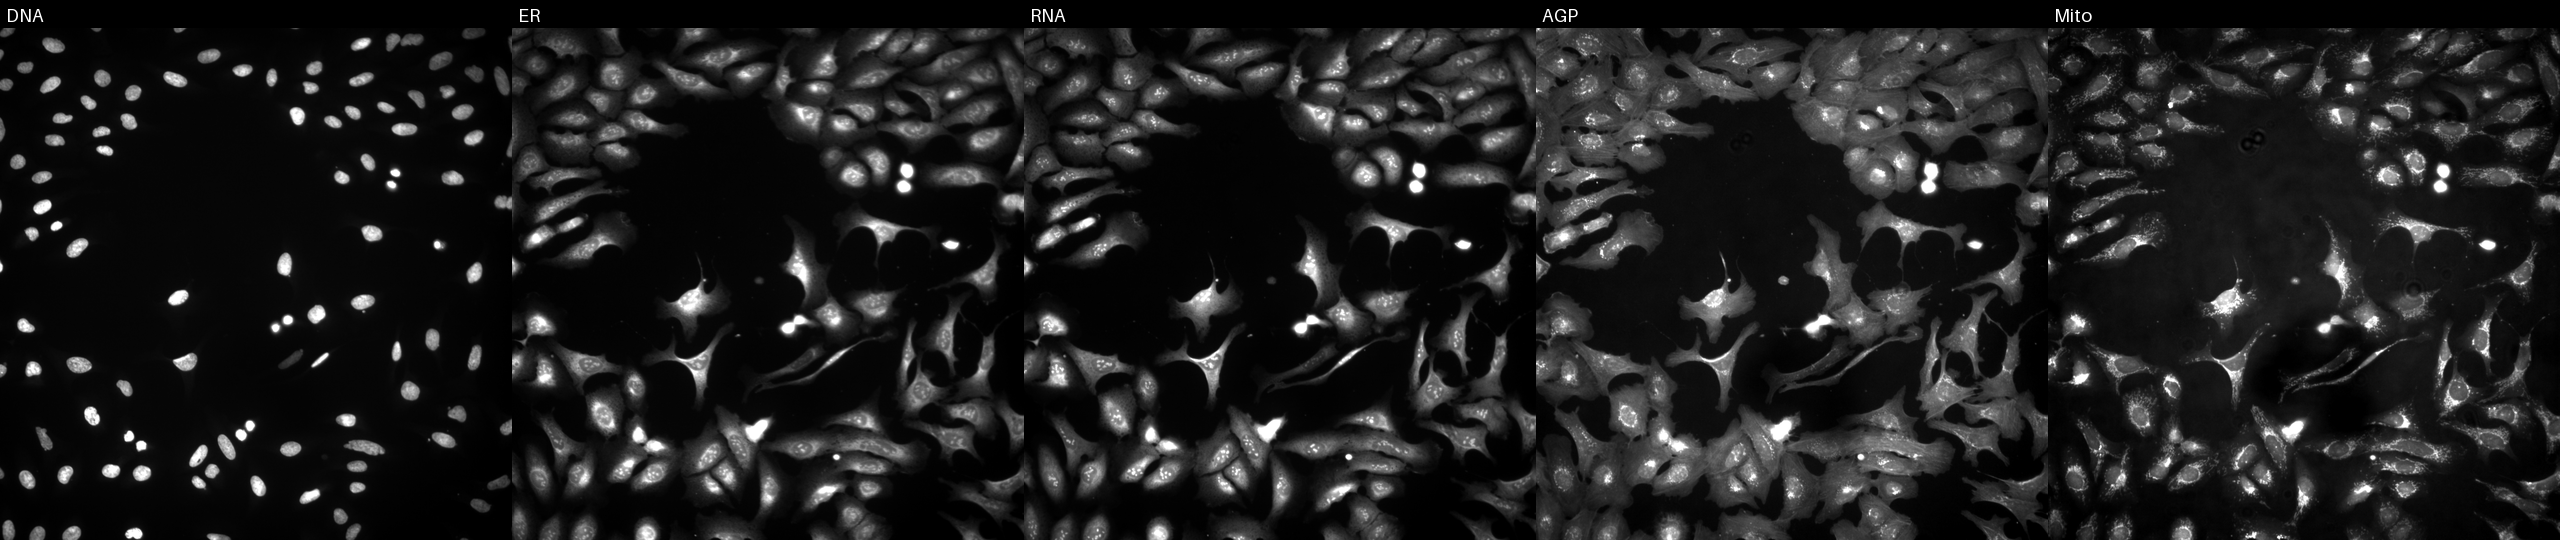
The five panels, left to right, show Hoechst 33342, concanavalin A, SYTO 14, phalloidin and WGA, MitoTracker. U2OS osteosarcoma cells untreated (empty-well control). Cell Painting assay, JUMP-CP dataset.